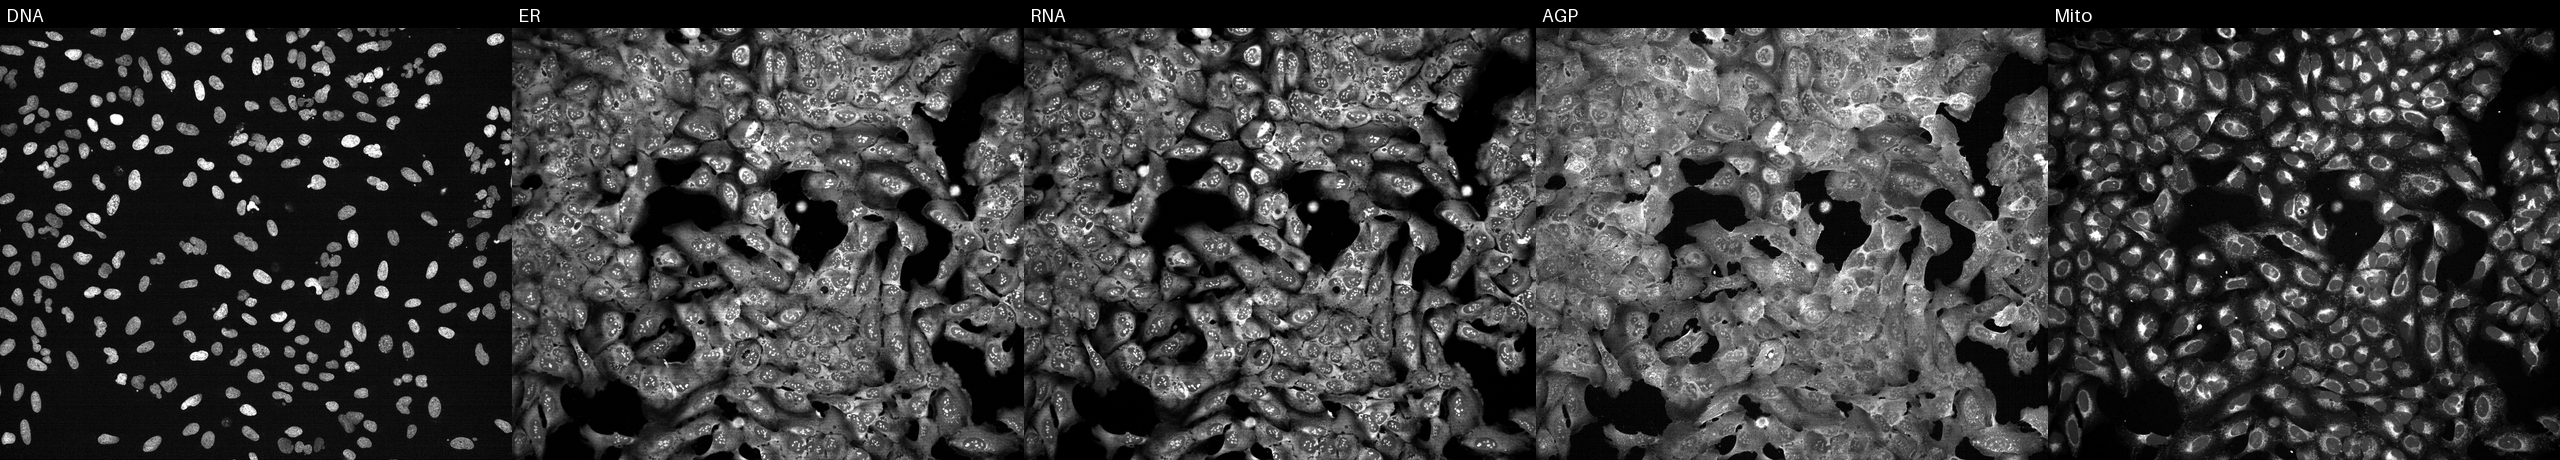
High-content fluorescence microscopy (Cell Painting). Cell line: U2OS. Perturbation: with DDX41 knocked out by CRISPR (JUMP id JCP2022_801739). The five panels, left to right, show Hoechst 33342, concanavalin A, SYTO 14, phalloidin and WGA, MitoTracker.